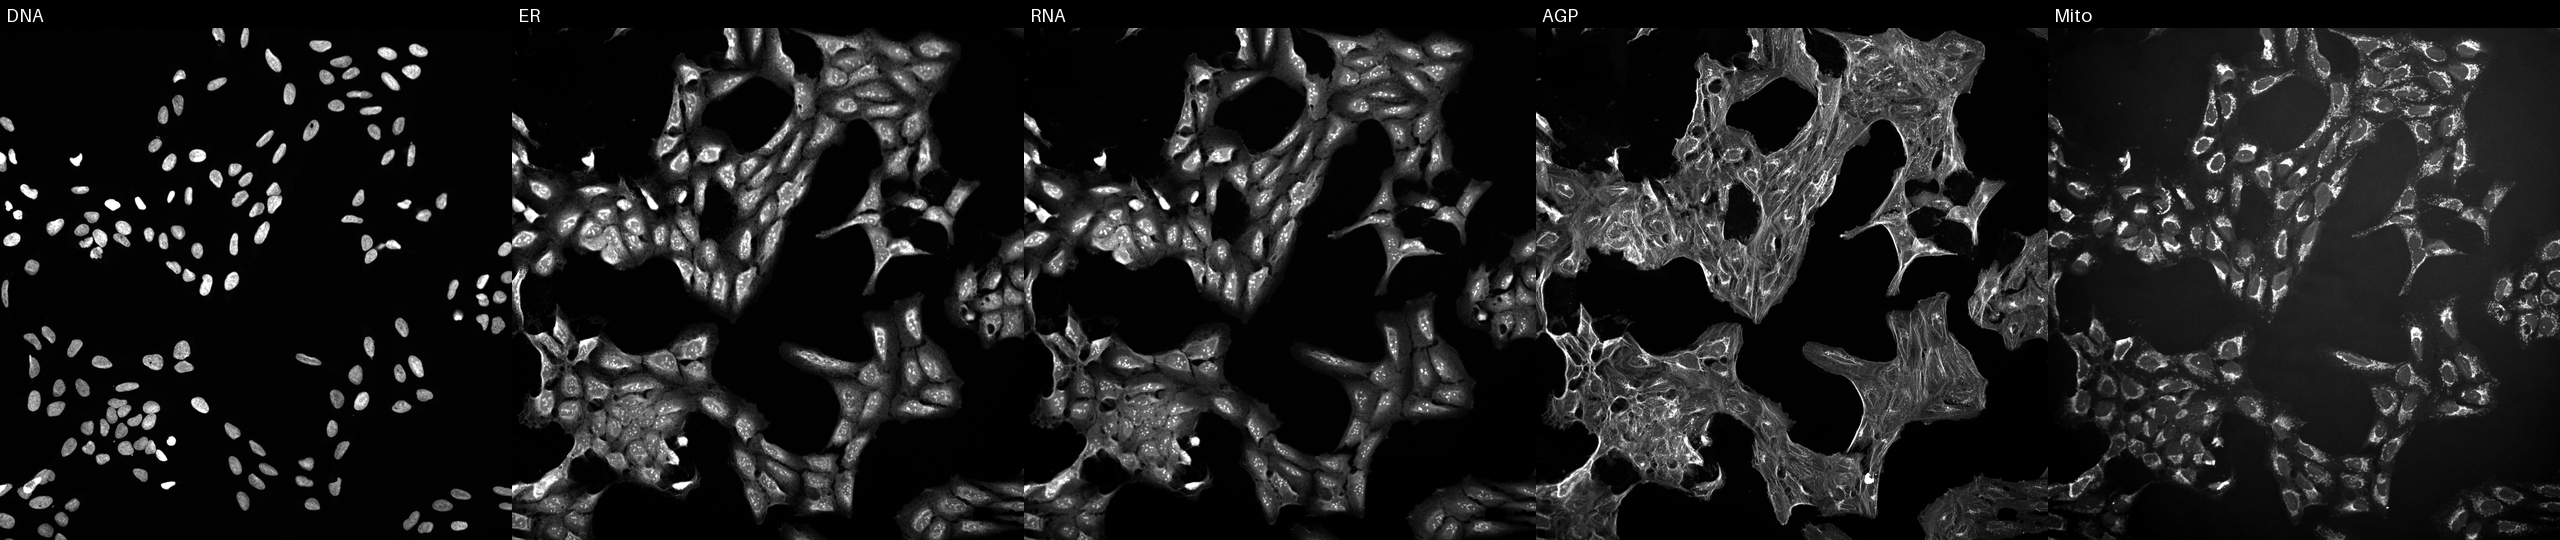
Channels (left→right): DNA, ER, RNA, AGP, and Mito. U2OS osteosarcoma cells exposed to a small-molecule compound (InChIKey XRVDGNKRPOAQTN-UHFFFAOYSA-N) [SMILES: CC(C)Oc1ccc(-c2nc(-c3cccc4c3CCC4NCCO)no2)cc1C#N]. Cell Painting assay, JUMP-CP dataset.